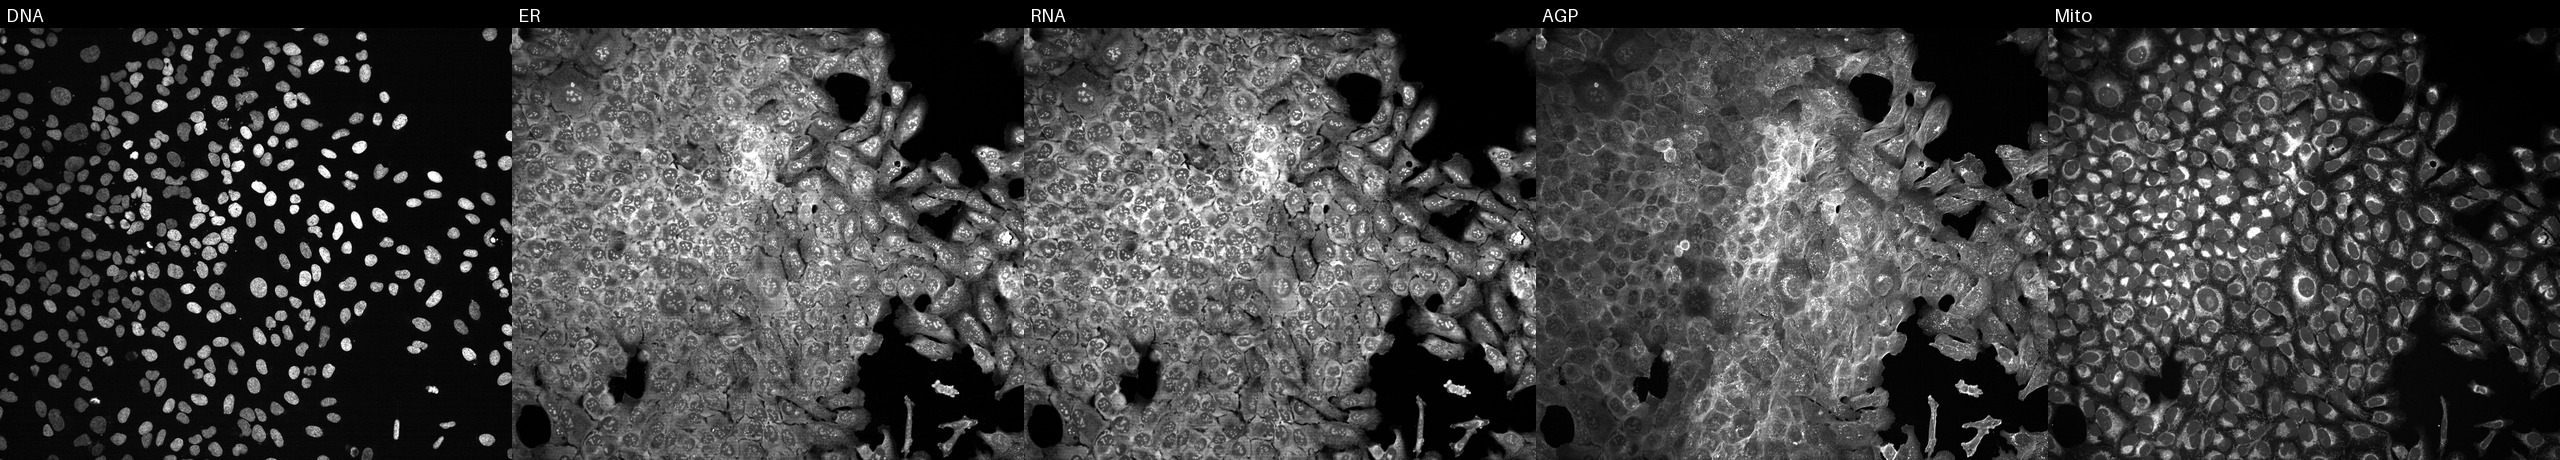
U2OS cells, Cell Painting assay, with HOXD11 knocked out by CRISPR (JUMP id JCP2022_803202). Channels (left→right): DNA (nuclei); ER (endoplasmic reticulum); RNA (nucleoli and cytoplasmic RNA); AGP (actin cytoskeleton, Golgi, and plasma membrane); Mito (mitochondria). Each panel is percentile-stretched 16-bit fluorescence.